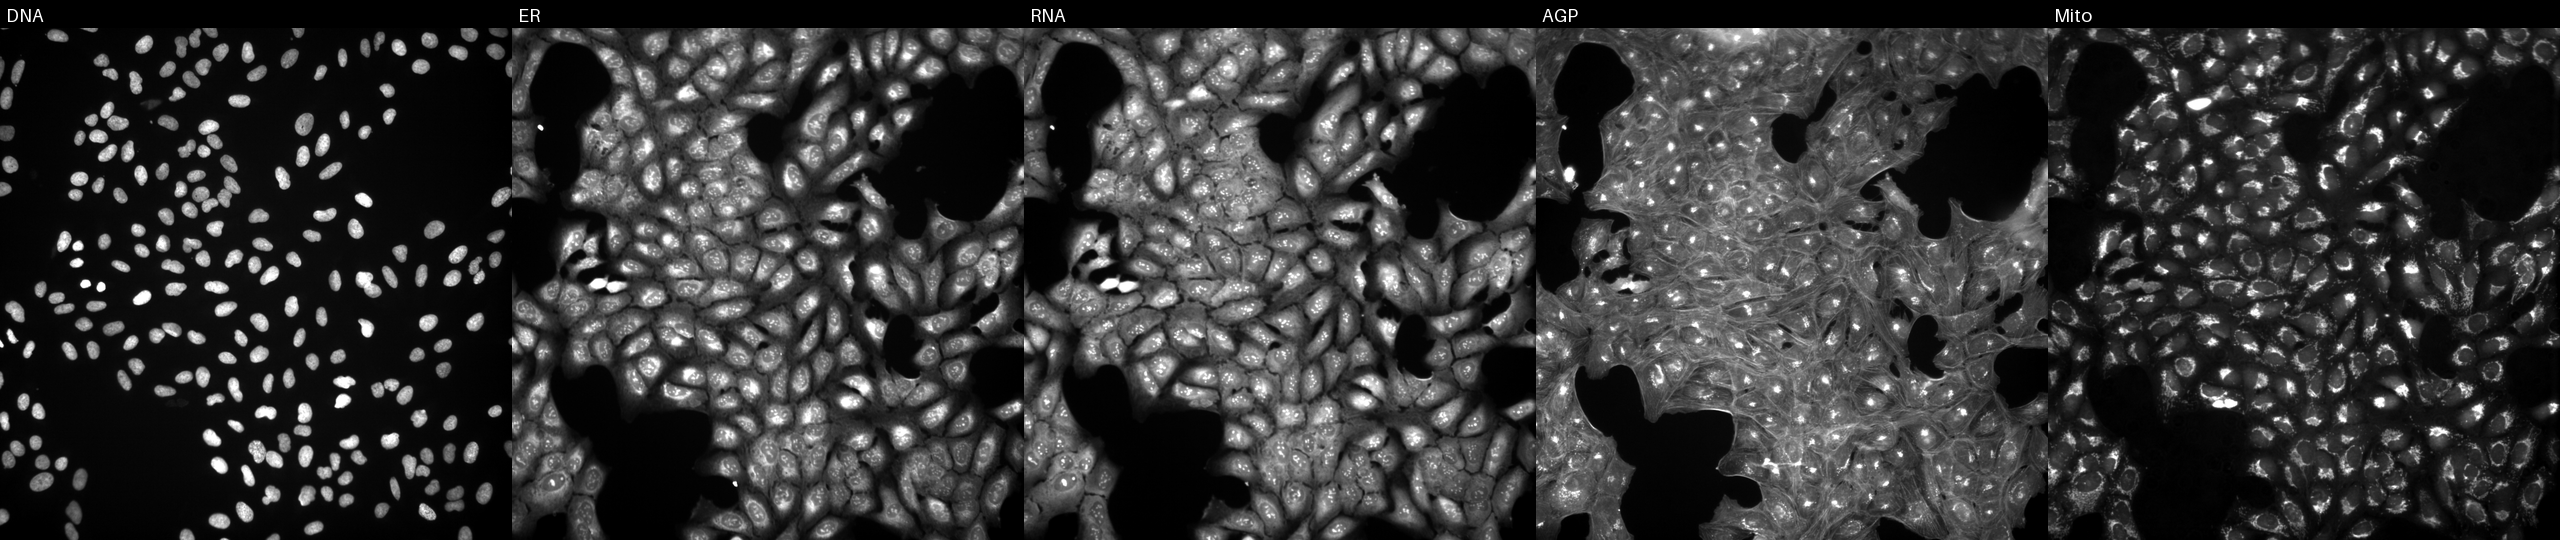
High-content fluorescence microscopy (Cell Painting). Cell line: U2OS. Perturbation: perturbed with a small-molecule compound (InChIKey VFSVKVQMZDJFQX-UHFFFAOYSA-N). The five panels, left to right, show Hoechst 33342, concanavalin A, SYTO 14, phalloidin and WGA, MitoTracker.